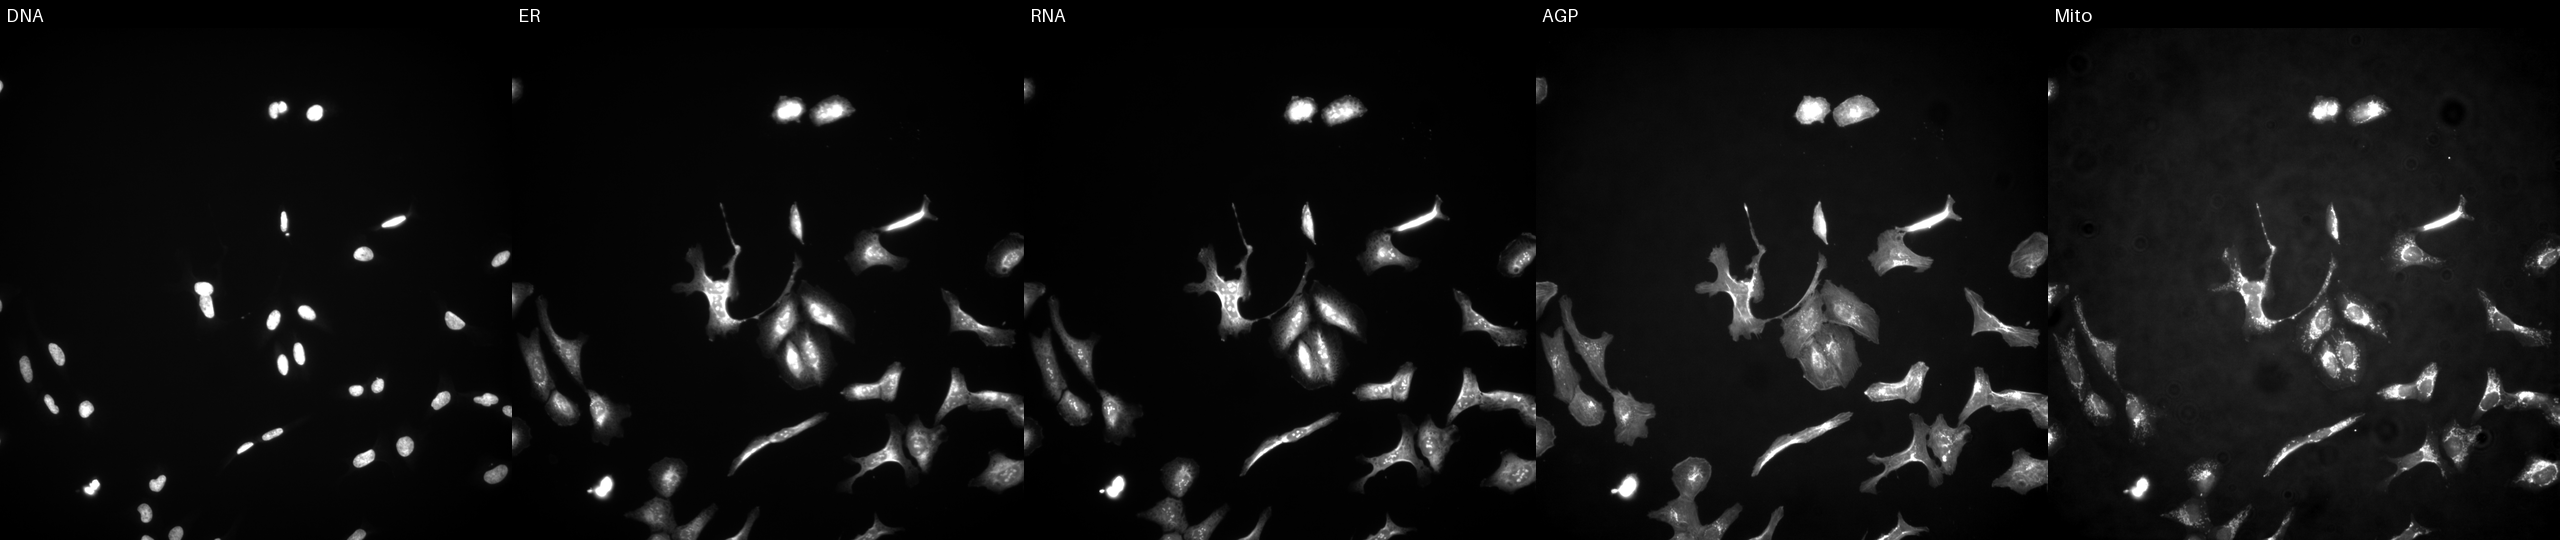
JUMP Cell Painting — ORF plate. U2OS cells transduced with an ORF construct for ELOVL7 (JUMP id JCP2022_903897). Panels show, left to right, DNA (nuclei); ER (endoplasmic reticulum); RNA (nucleoli and cytoplasmic RNA); AGP (actin cytoskeleton, Golgi, and plasma membrane); Mito (mitochondria).